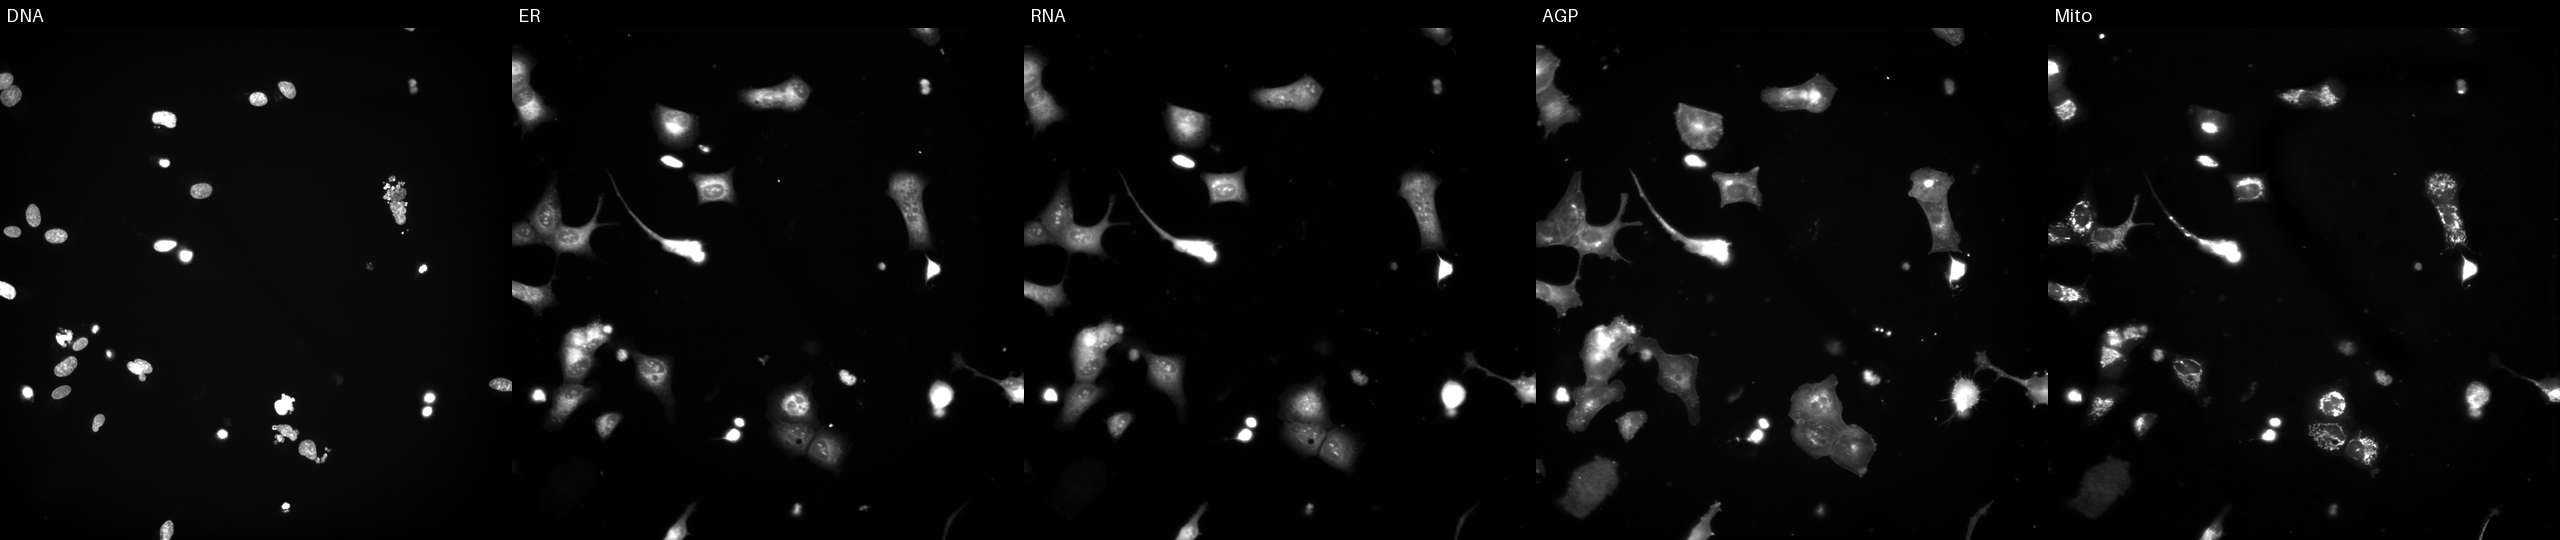
JUMP Cell Painting — TARGET2 plate. U2OS cells treated with a small-molecule compound (InChIKey XQVVPGYIWAGRNI-UHFFFAOYSA-N) (JUMP id JCP2022_105442). From left to right: DNA, ER, RNA, AGP, and Mito.